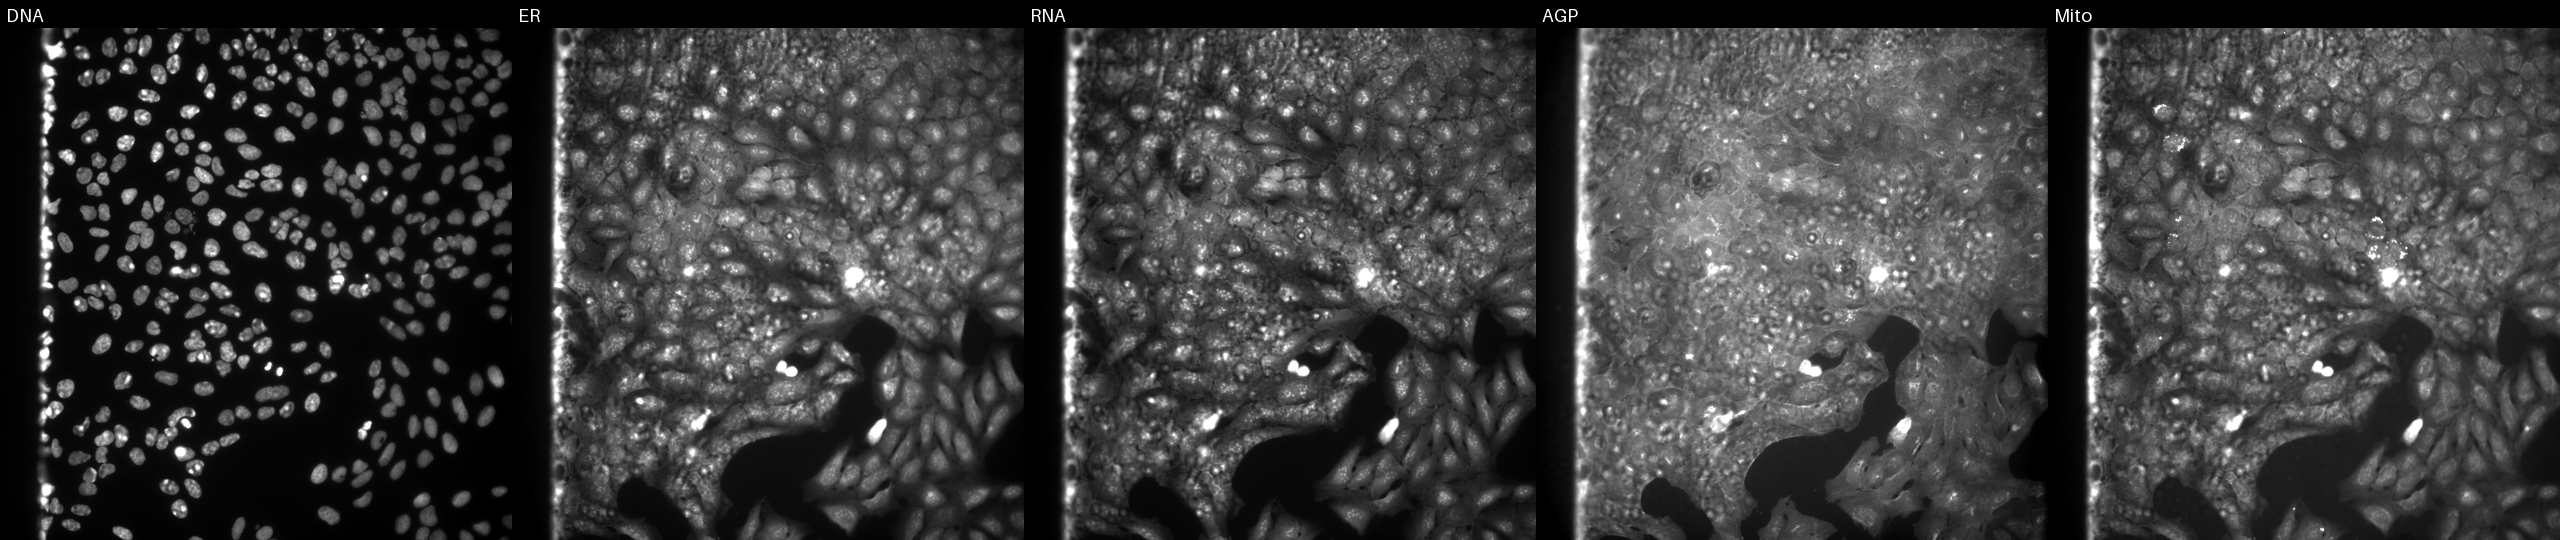
Five-channel Cell Painting image of U2OS cells exposed to DMSO alone as a negative control. The five panels, left to right, show DNA (nuclei); ER (endoplasmic reticulum); RNA (nucleoli and cytoplasmic RNA); AGP (actin cytoskeleton, Golgi, and plasma membrane); Mito (mitochondria).